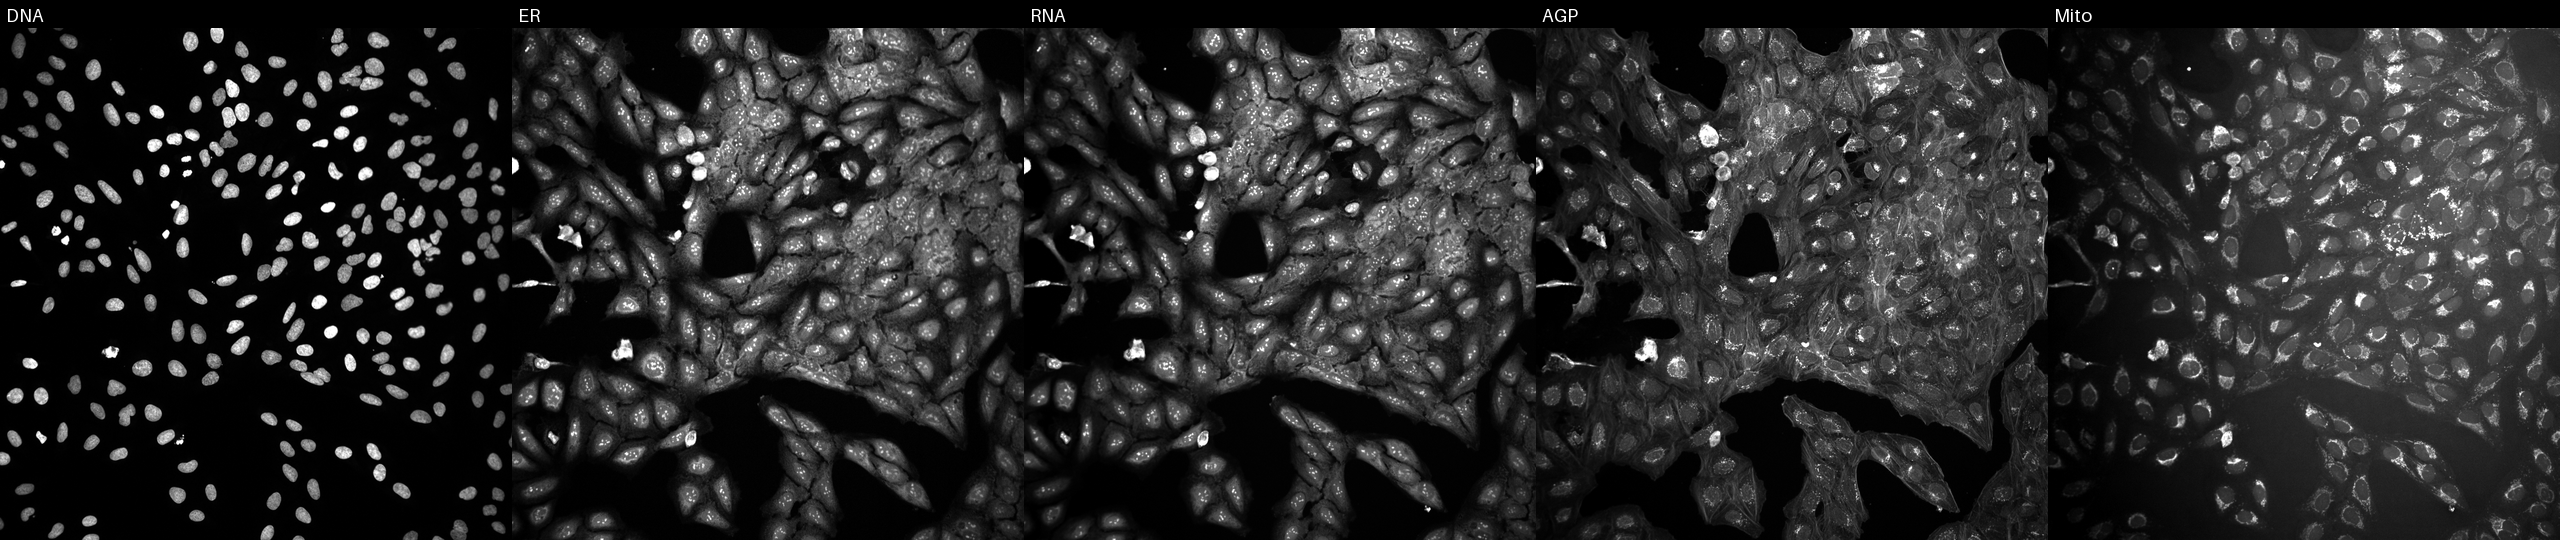
JUMP Cell Painting — COMPOUND plate. U2OS cells untreated (empty-well control). From left to right: DNA, ER, RNA, AGP, and Mito.